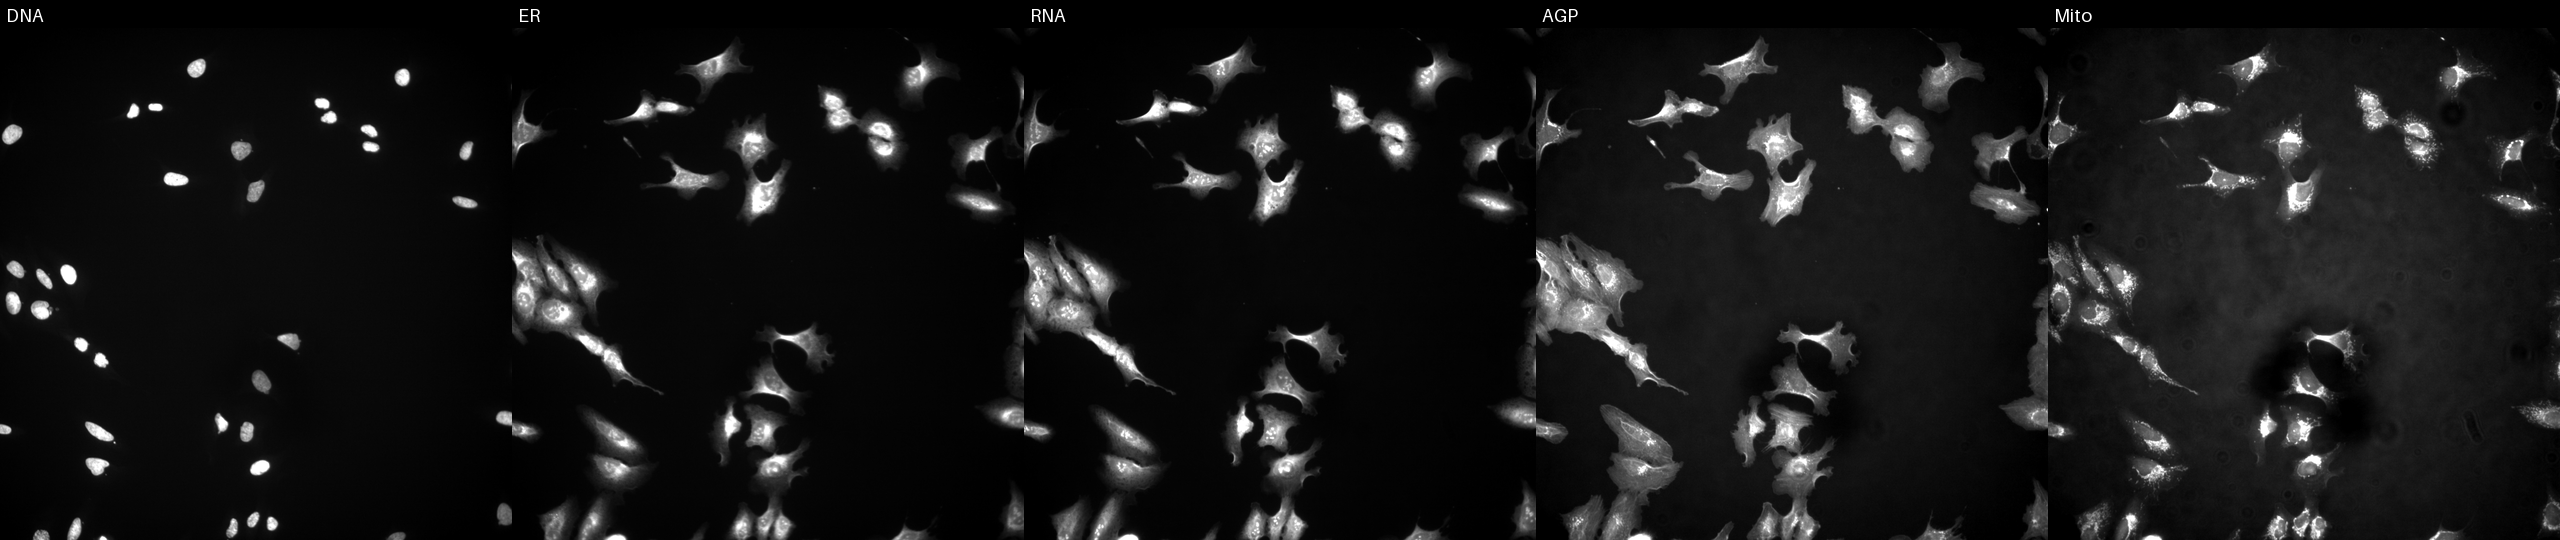
Five-channel Cell Painting image of U2OS cells overexpressing RBKS via ORF transduction. The five panels, left to right, show Hoechst 33342, concanavalin A, SYTO 14, phalloidin and WGA, MitoTracker. Source 4, plate BR00124790, well P13.